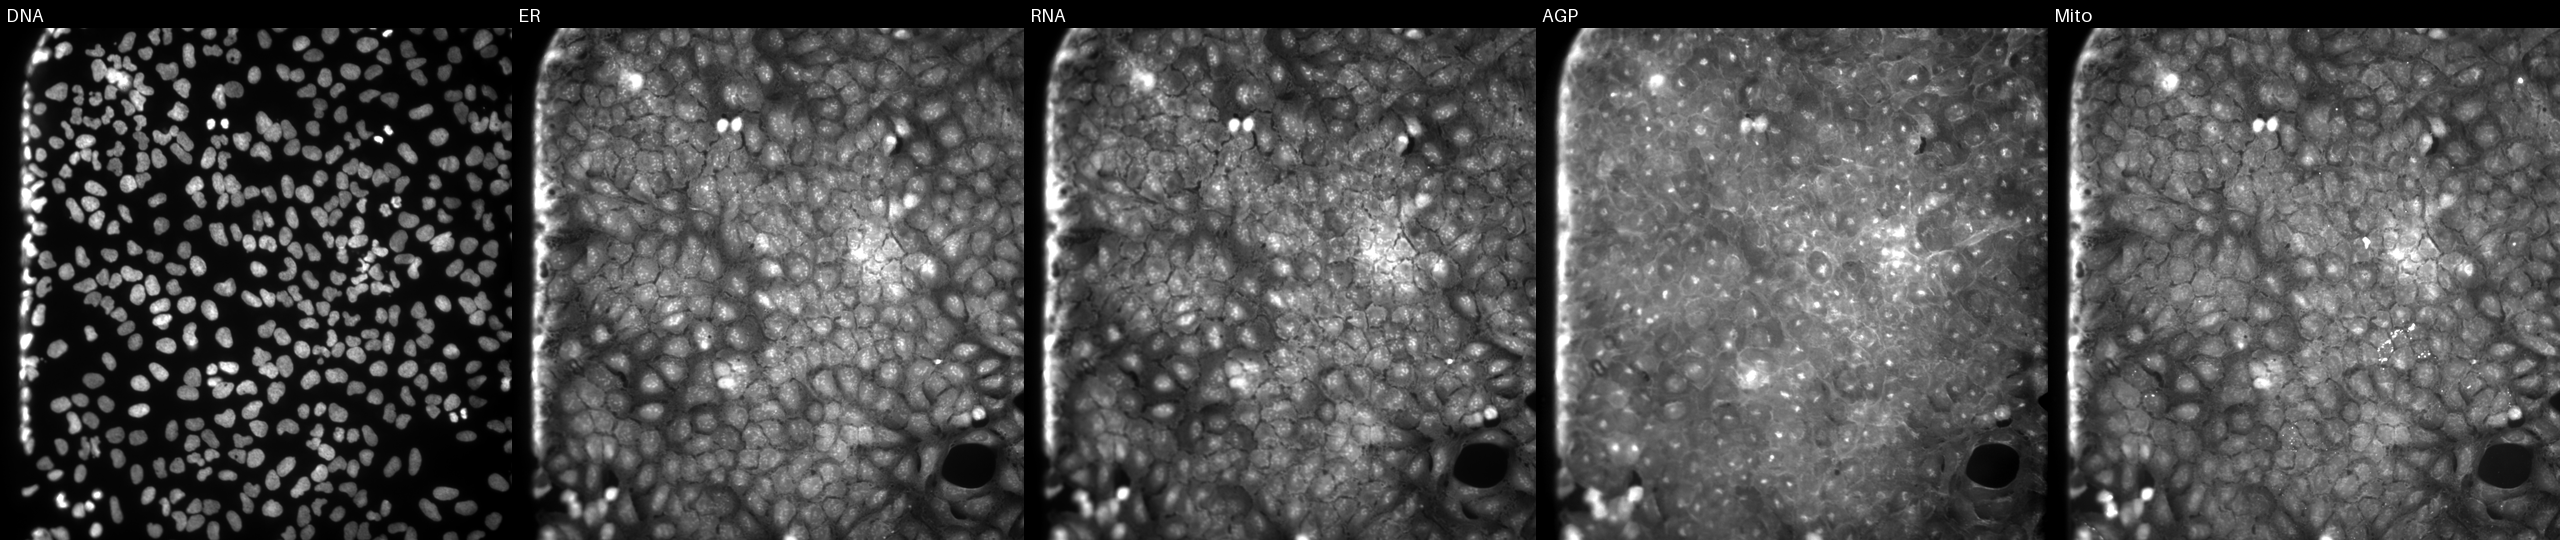
Channels (left→right): DNA (nuclei); ER (endoplasmic reticulum); RNA (nucleoli and cytoplasmic RNA); AGP (actin cytoskeleton, Golgi, and plasma membrane); Mito (mitochondria). U2OS osteosarcoma cells exposed to a small-molecule compound (InChIKey WYGORTTUQBVBQX-UHFFFAOYSA-N). Cell Painting assay, JUMP-CP dataset. Source 9, plate GR00003382, well S03.